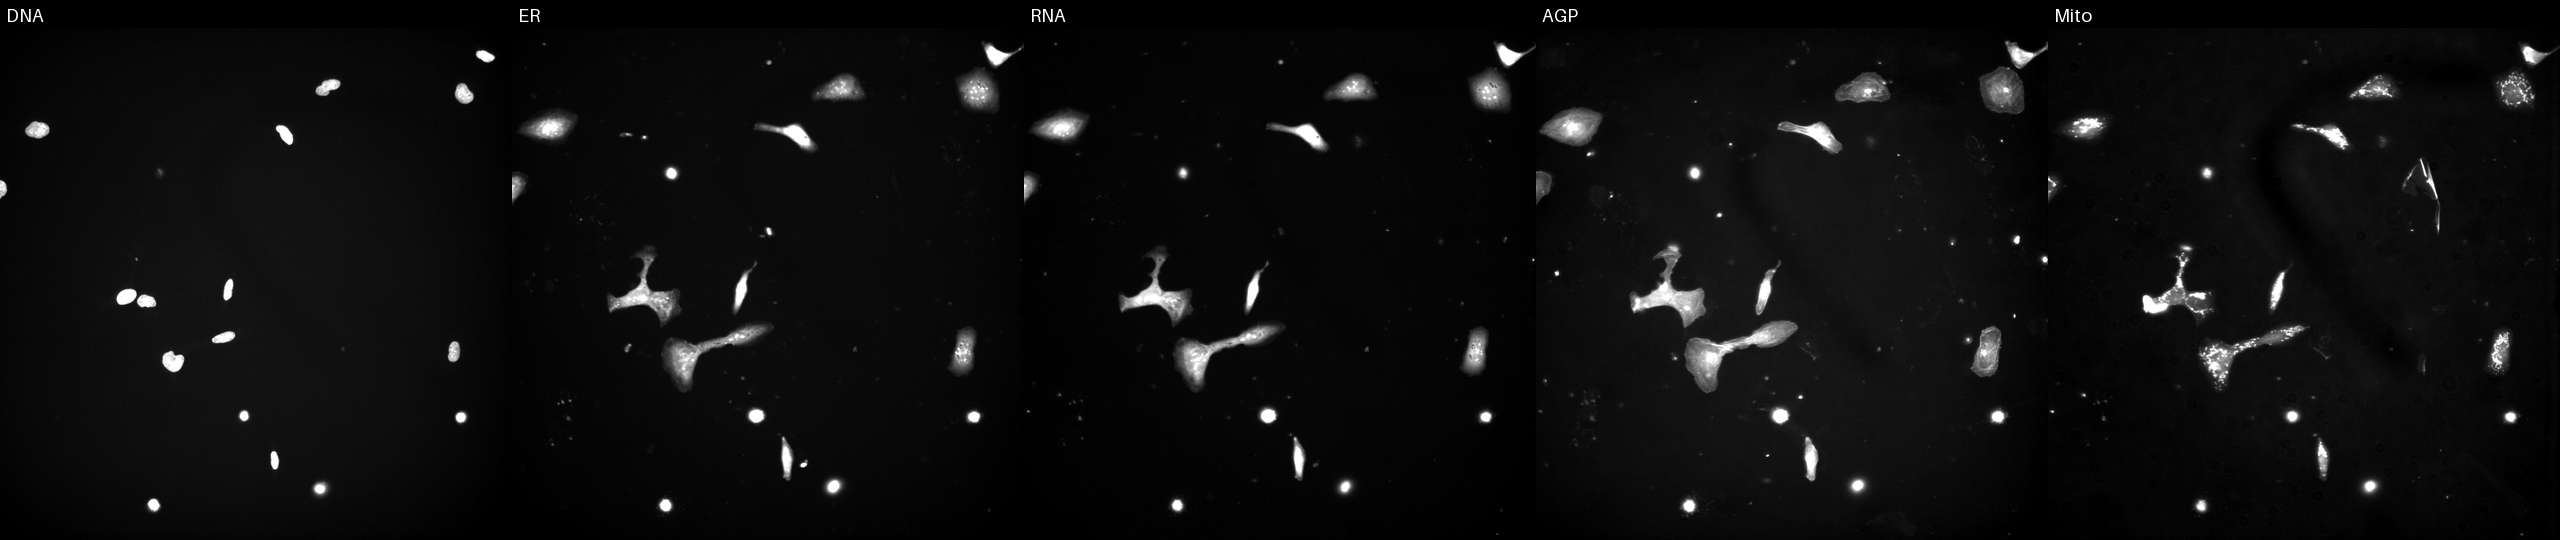
High-content fluorescence microscopy (Cell Painting). Cell line: U2OS. Perturbation: perturbed with a small-molecule compound (InChIKey YKJYKKNCCRKFSL-UHFFFAOYSA-N) [SMILES: COc1ccc(CC2NCC(O)C2OC(C)=O)cc1] (JUMP id JCP2022_109043). The five panels, left to right, show DNA, ER, RNA, AGP, and Mito.